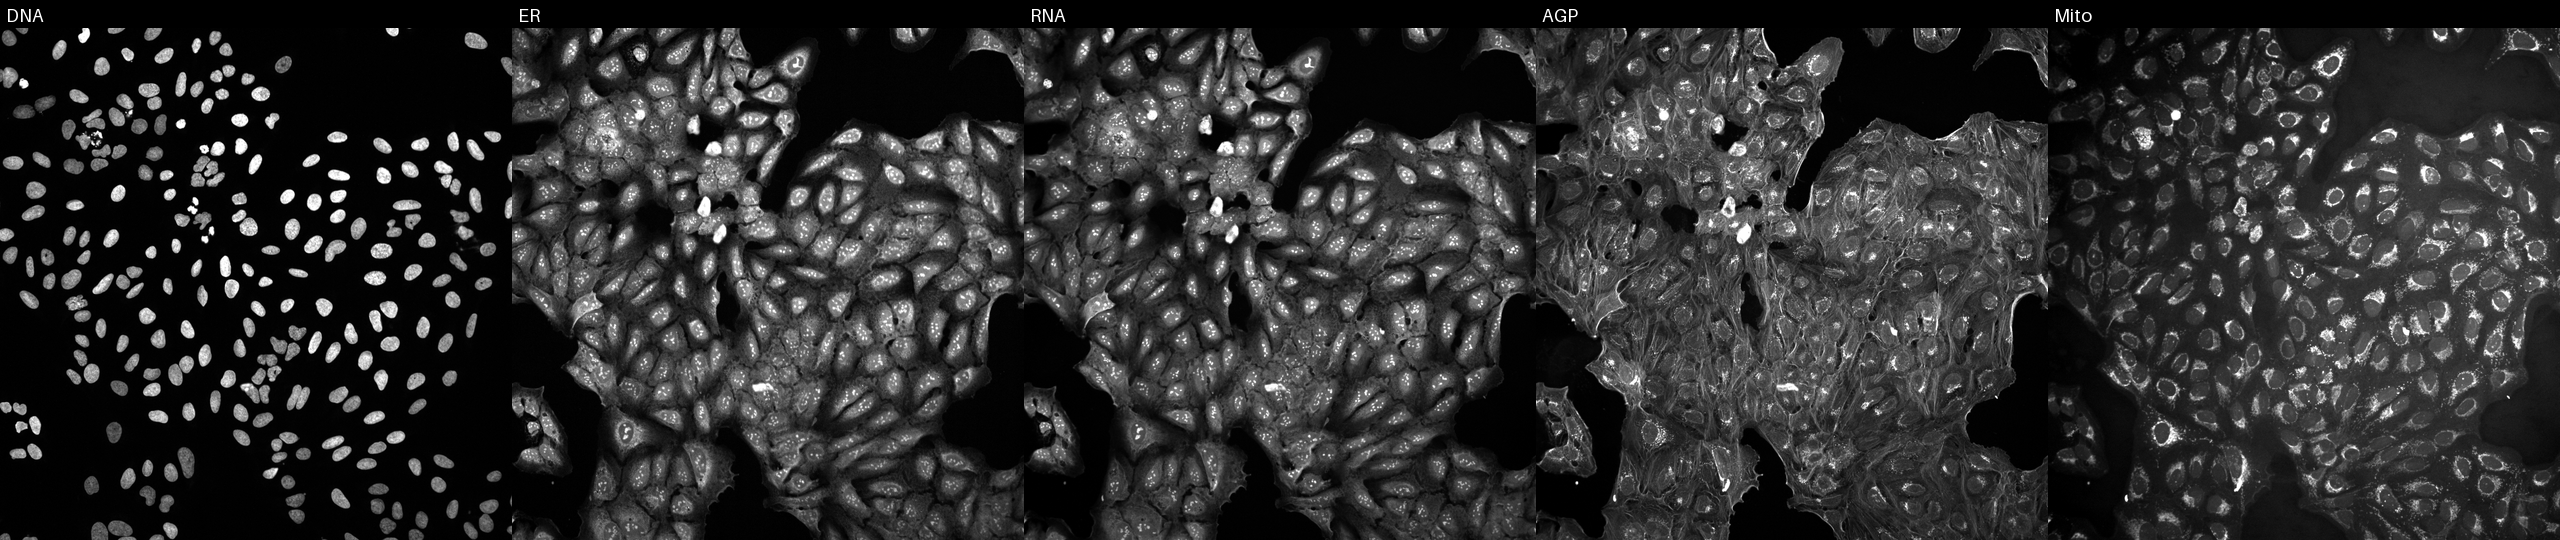
U2OS cells, Cell Painting assay, exposed to a small-molecule compound (InChIKey UUXOZDXXQBVTLX-UHFFFAOYSA-N). Panels show, left to right, DNA (nuclei); ER (endoplasmic reticulum); RNA (nucleoli and cytoplasmic RNA); AGP (actin cytoskeleton, Golgi, and plasma membrane); Mito (mitochondria). Each panel is percentile-stretched 16-bit fluorescence. Source 10, plate Dest210531-152149, well N13.